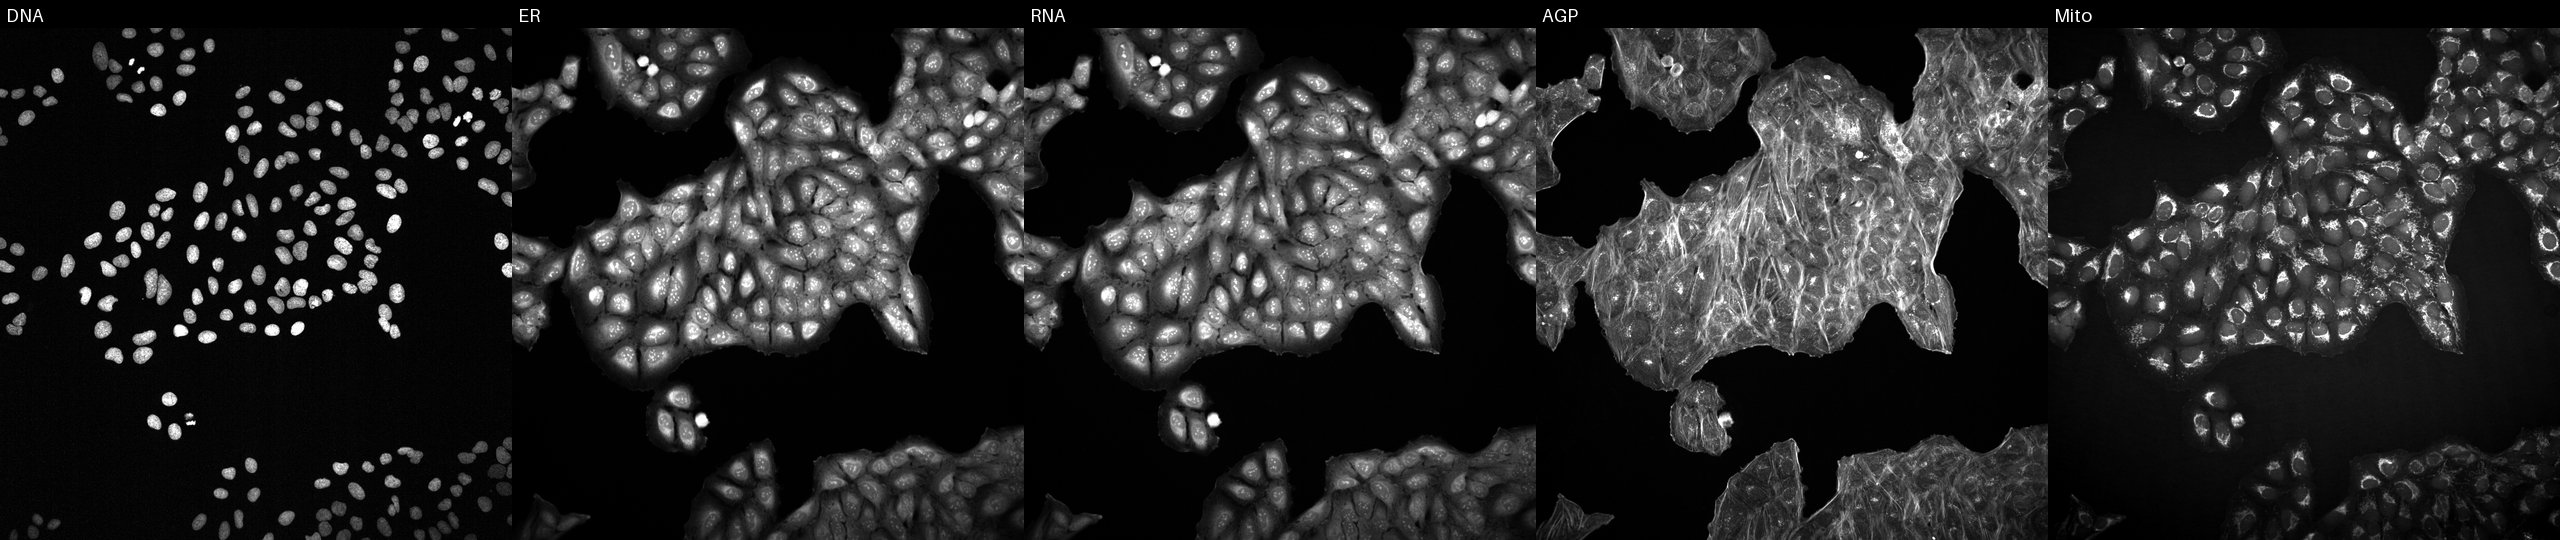
U2OS cells, Cell Painting assay, perturbed with a small-molecule compound (InChIKey DRLAQQNPHHYLBH-UHFFFAOYSA-N) [SMILES: Cc1cc(Oc2ccc(NS(=O)(=O)c3cccc4cccnc34)cn2)cc(C)c1Cl] (JUMP id JCP2022_017738). Panels show, left to right, Hoechst 33342, concanavalin A, SYTO 14, phalloidin and WGA, MitoTracker. Each panel is percentile-stretched 16-bit fluorescence.